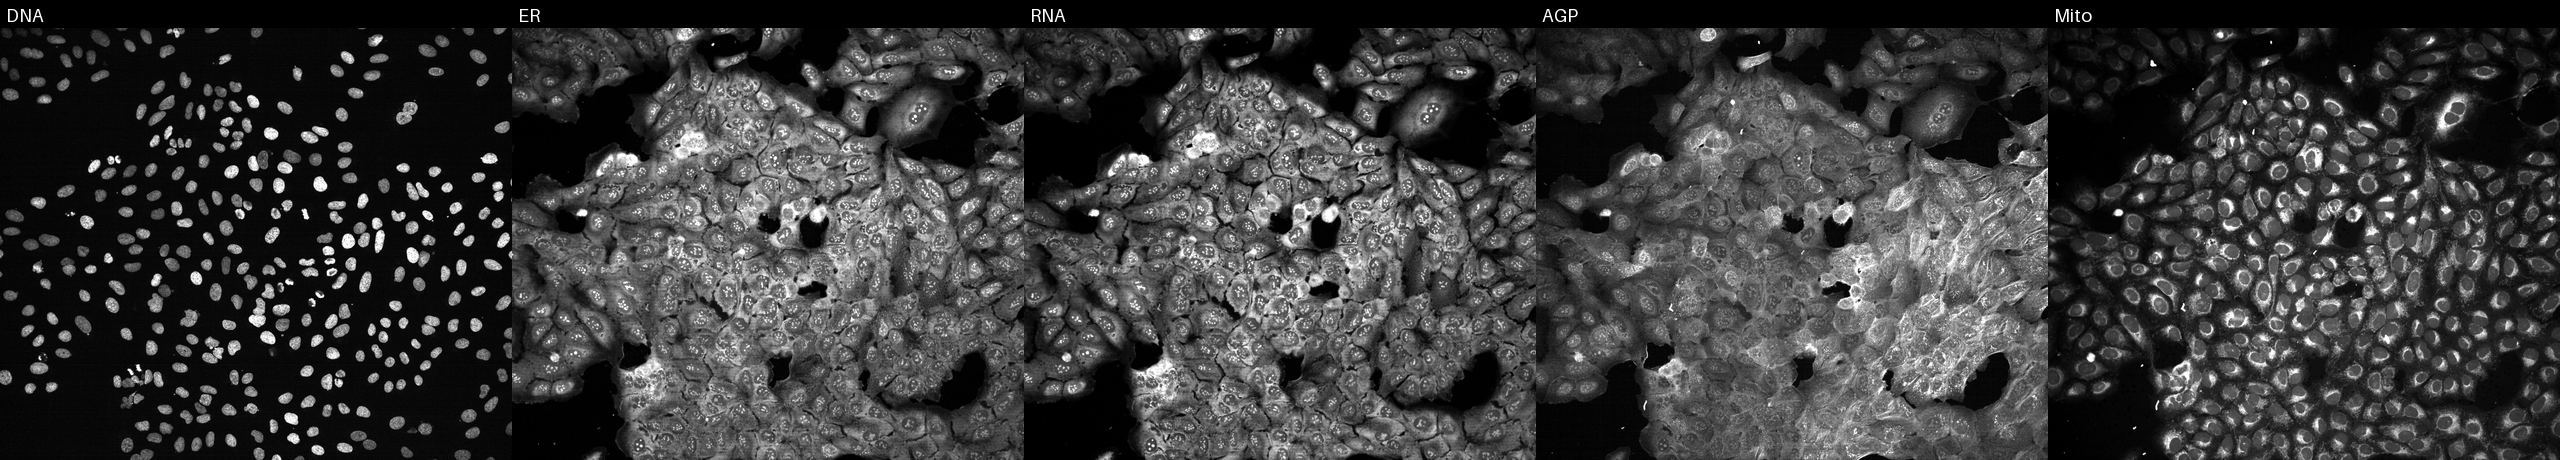
Panels show, left to right, Hoechst 33342, concanavalin A, SYTO 14, phalloidin and WGA, MitoTracker. U2OS osteosarcoma cells with KIFAP3 knocked out by CRISPR (JUMP id JCP2022_803689). Cell Painting assay, JUMP-CP dataset.